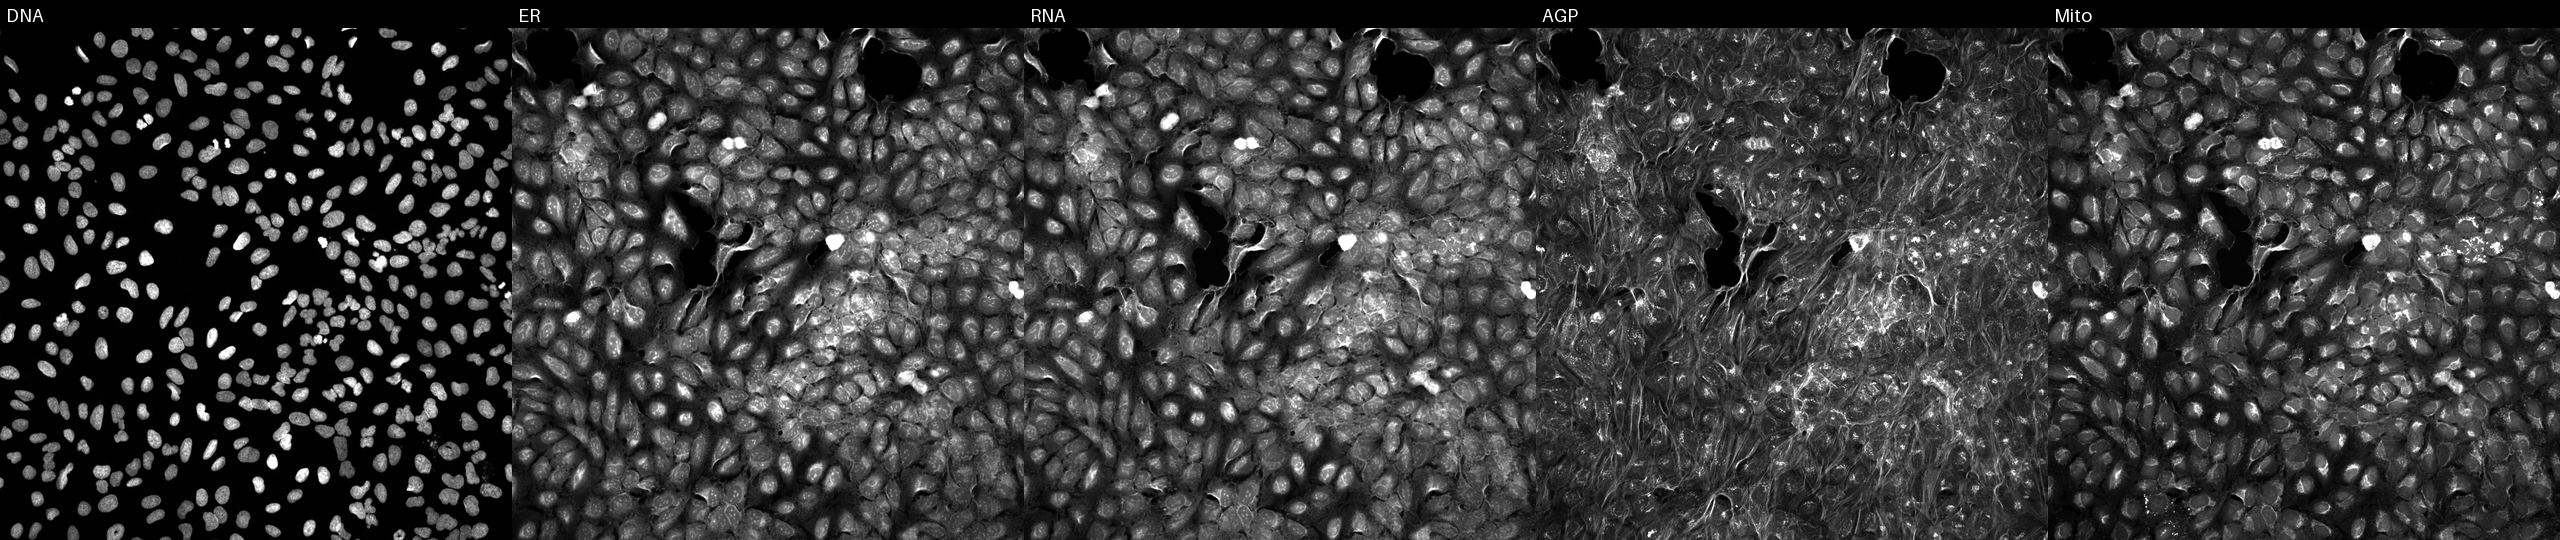
Five-channel Cell Painting image of U2OS cells perturbed with a small-molecule compound. The five panels, left to right, show DNA (nuclei); ER (endoplasmic reticulum); RNA (nucleoli and cytoplasmic RNA); AGP (actin cytoskeleton, Golgi, and plasma membrane); Mito (mitochondria).